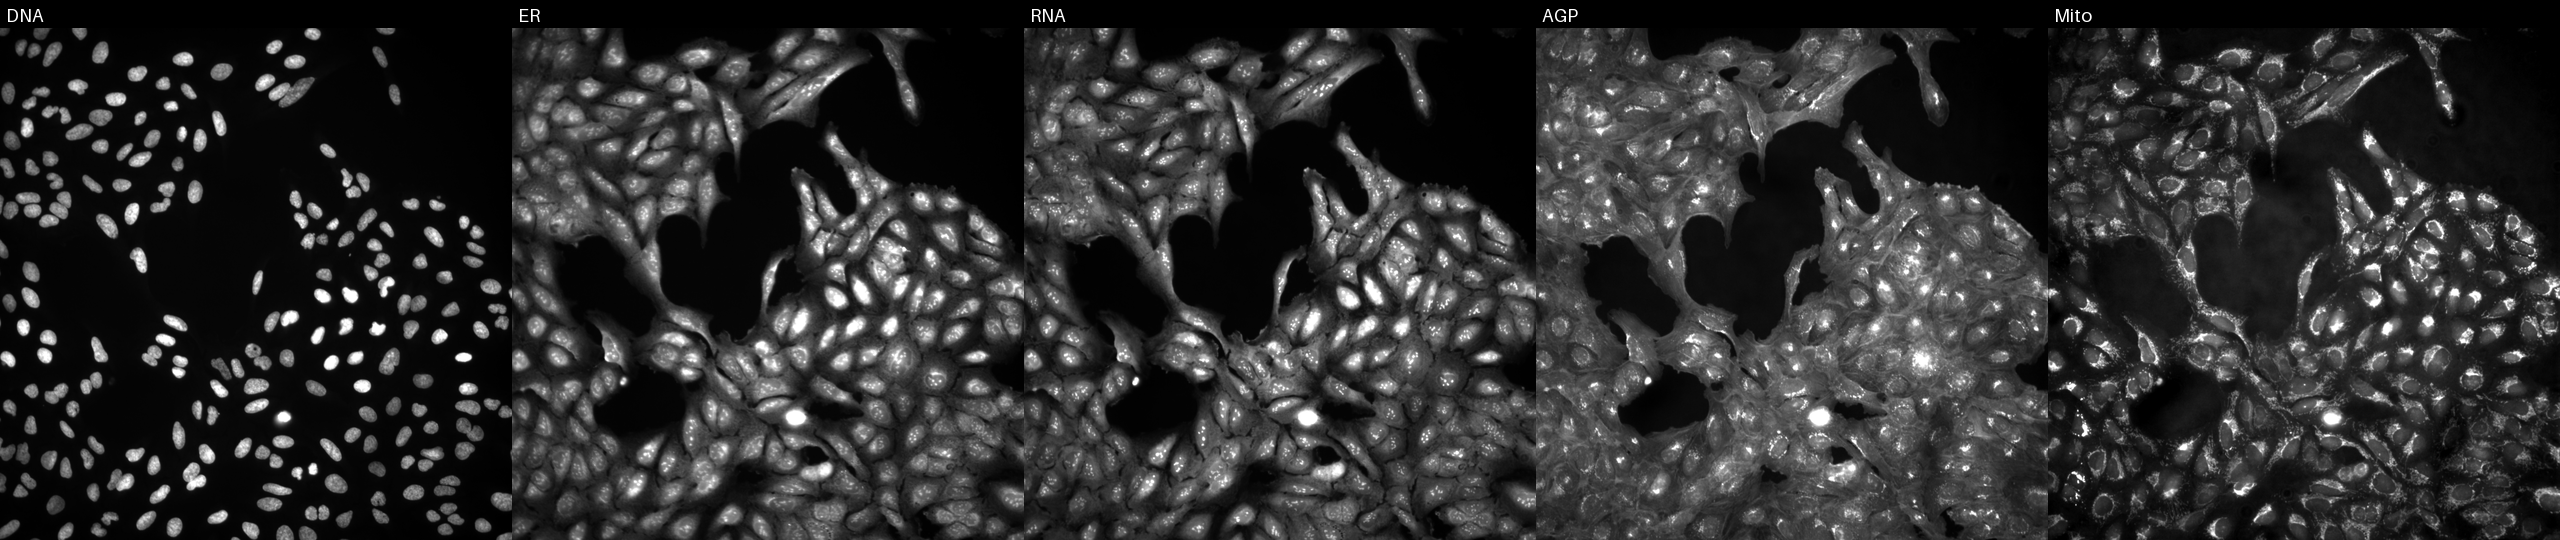
Five-channel Cell Painting image of U2OS cells in an empty control well (no perturbation). The five panels, left to right, show DNA (nuclei); ER (endoplasmic reticulum); RNA (nucleoli and cytoplasmic RNA); AGP (actin cytoskeleton, Golgi, and plasma membrane); Mito (mitochondria).